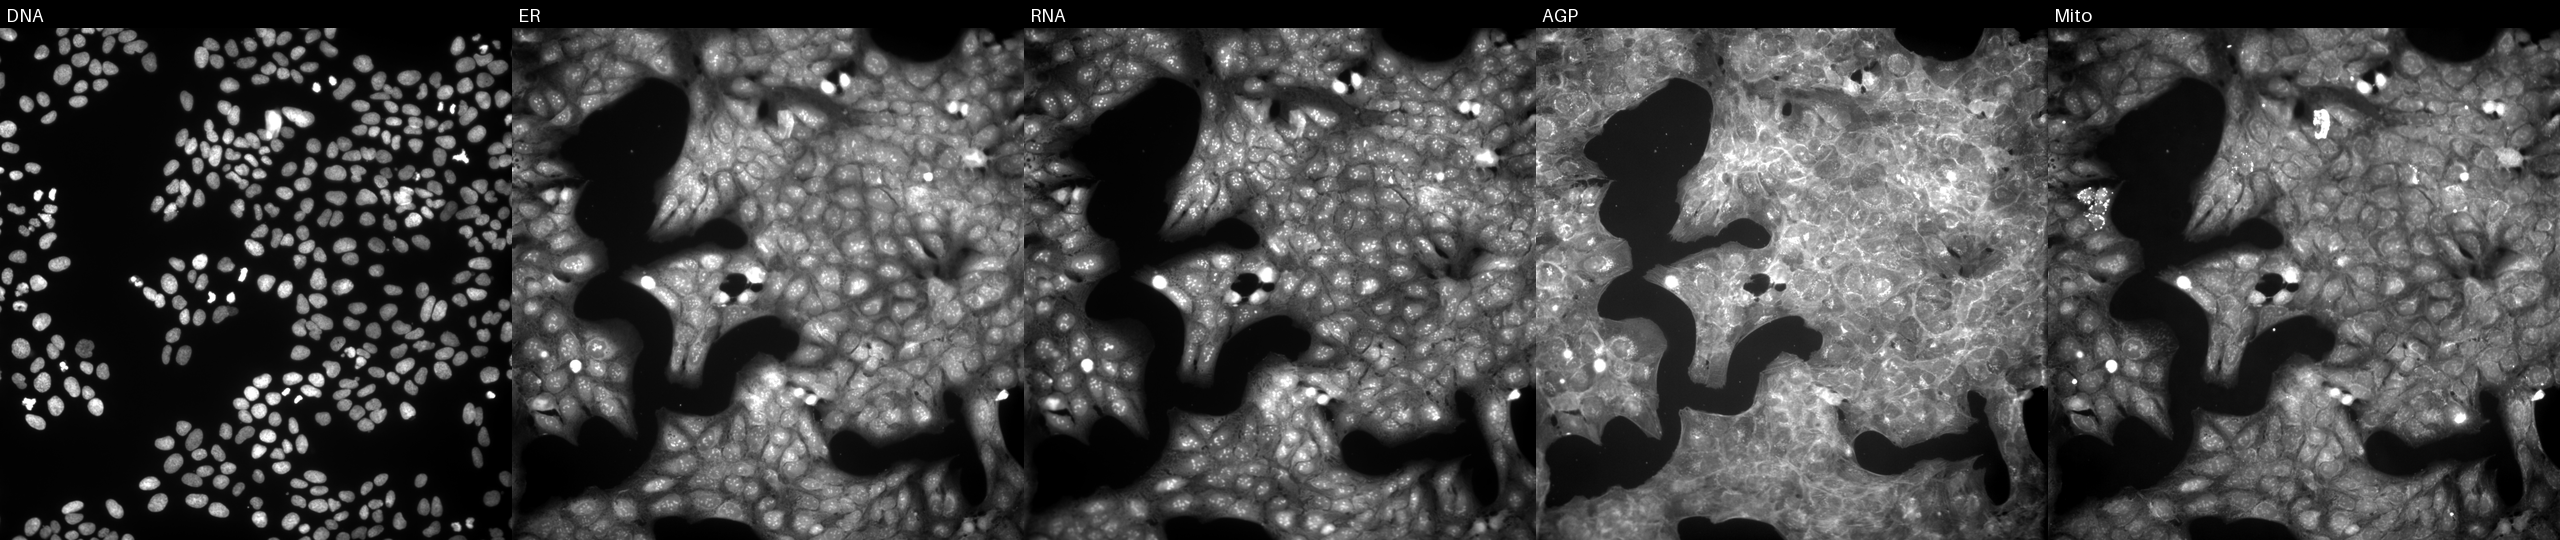
From left to right: DNA (nuclei); ER (endoplasmic reticulum); RNA (nucleoli and cytoplasmic RNA); AGP (actin cytoskeleton, Golgi, and plasma membrane); Mito (mitochondria). U2OS osteosarcoma cells exposed to a small-molecule compound. Cell Painting assay, JUMP-CP dataset. Source 9, plate GR00003382, well U25.